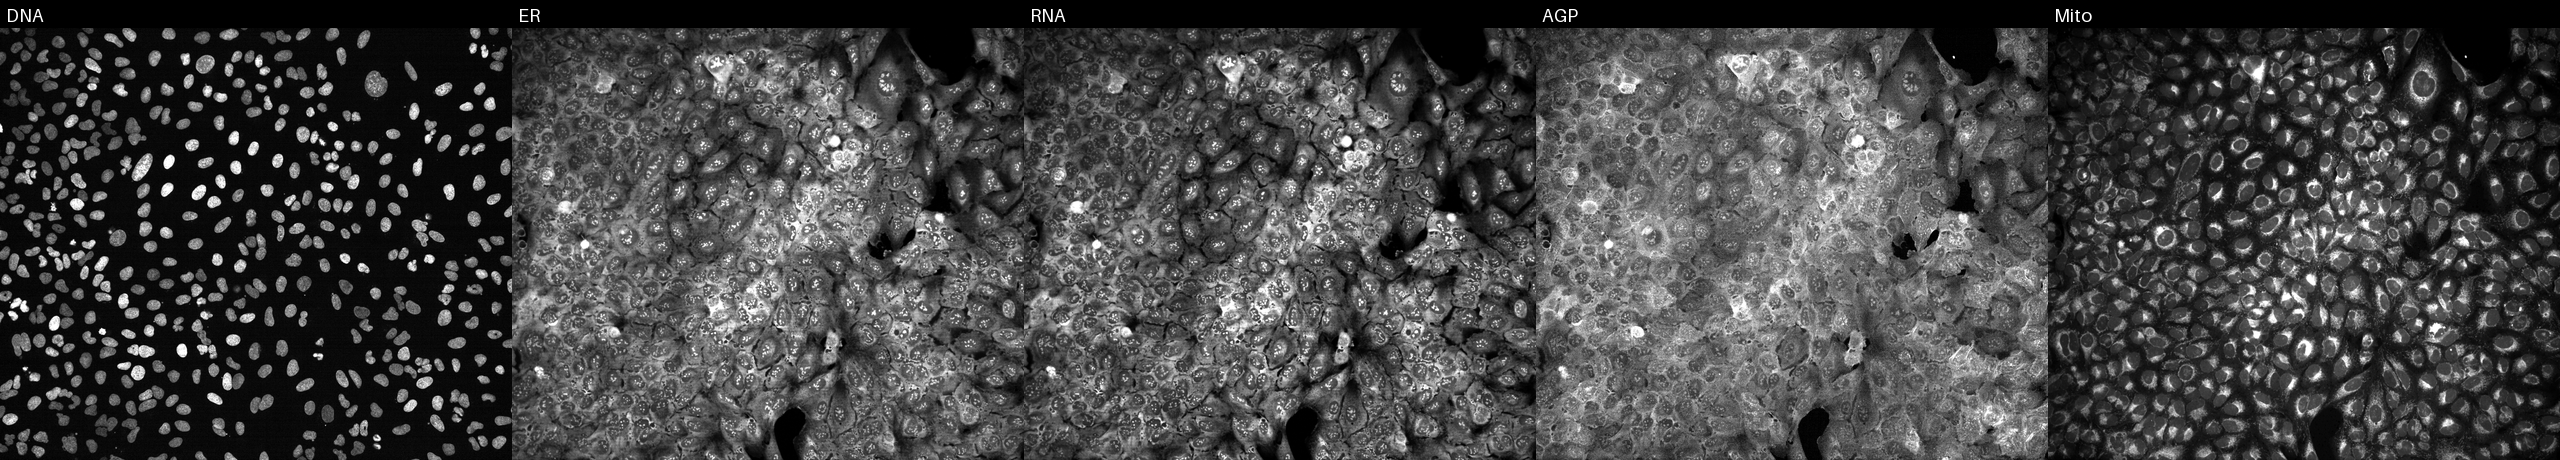
This image strip shows the five Cell Painting channels for a single field of U2OS cells with UQCR11 knocked out by CRISPR. Channels (left→right): DNA, ER, RNA, AGP, and Mito.